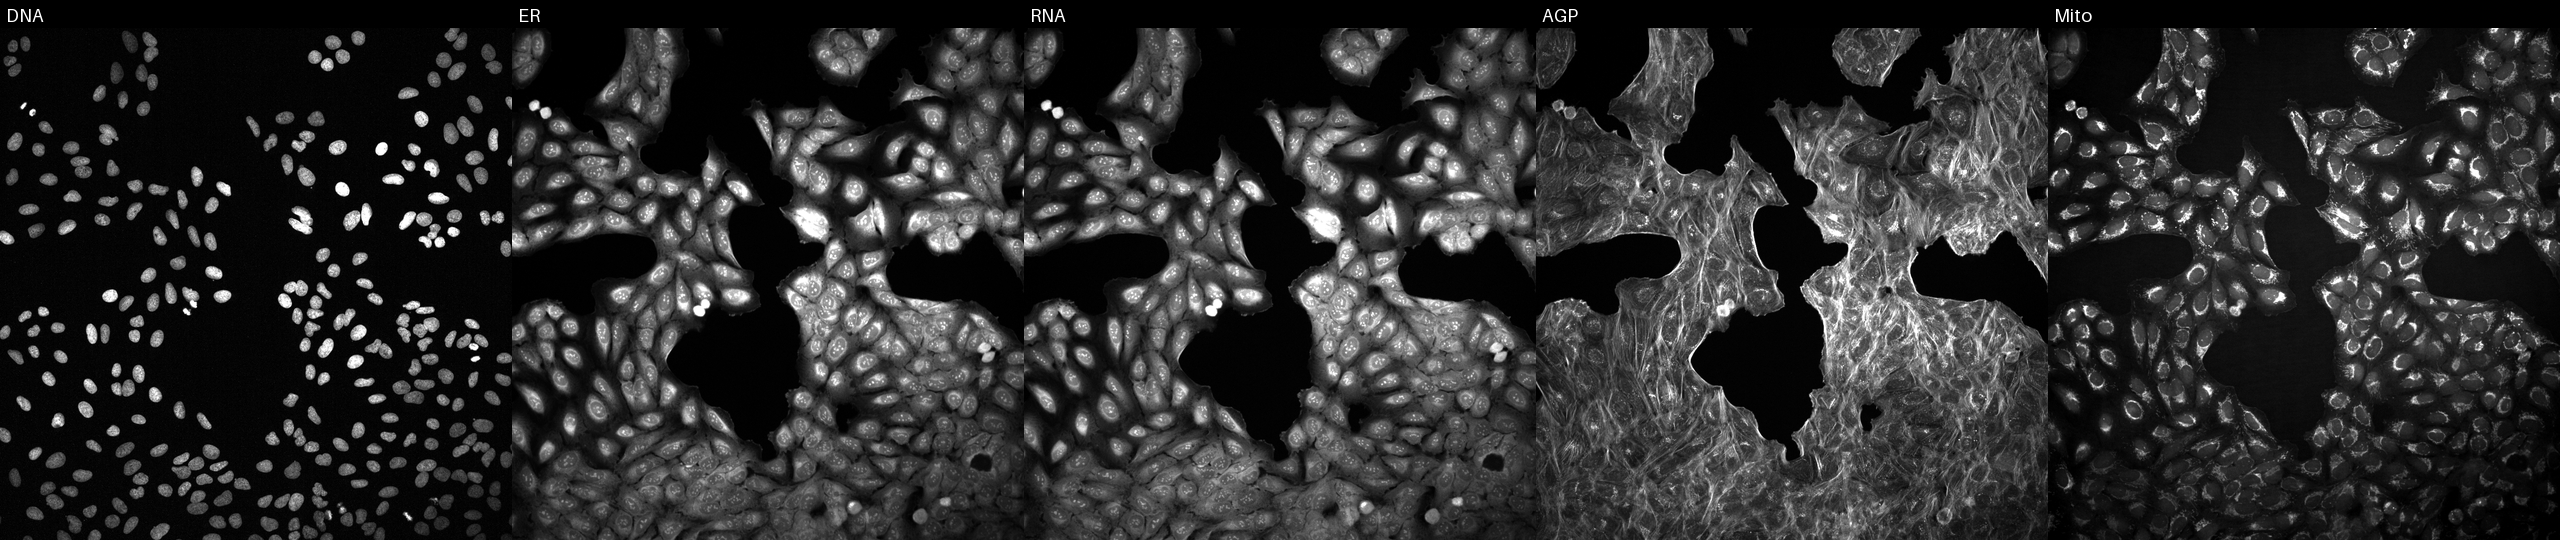
This image strip shows the five Cell Painting channels for a single field of U2OS cells exposed to a small-molecule compound [SMILES: Cc1ccc(C)c(NC(=O)Cc2noc(-c3ccccc3C)n2)c1] (JUMP id JCP2022_072164). From left to right: DNA, ER, RNA, AGP, and Mito. Source 2, plate 1053601763, well O15.